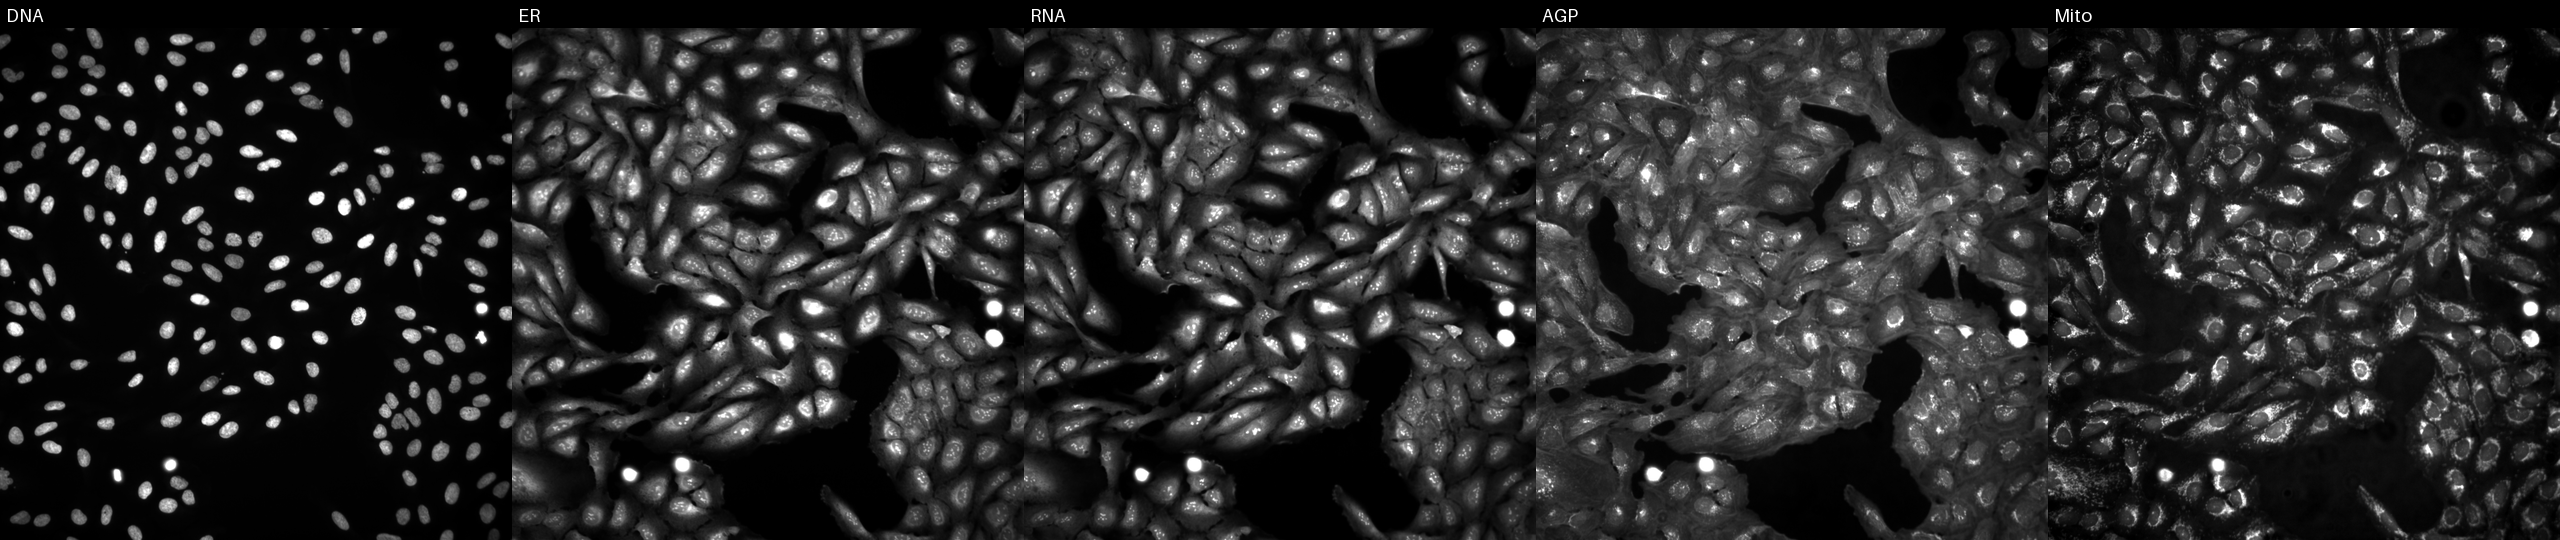
This image strip shows the five Cell Painting channels for a single field of U2OS cells in an empty control well (no perturbation) (JUMP id JCP2022_999999). The five panels, left to right, show Hoechst 33342, concanavalin A, SYTO 14, phalloidin and WGA, MitoTracker. Source 4, plate BR00124793, well I02.